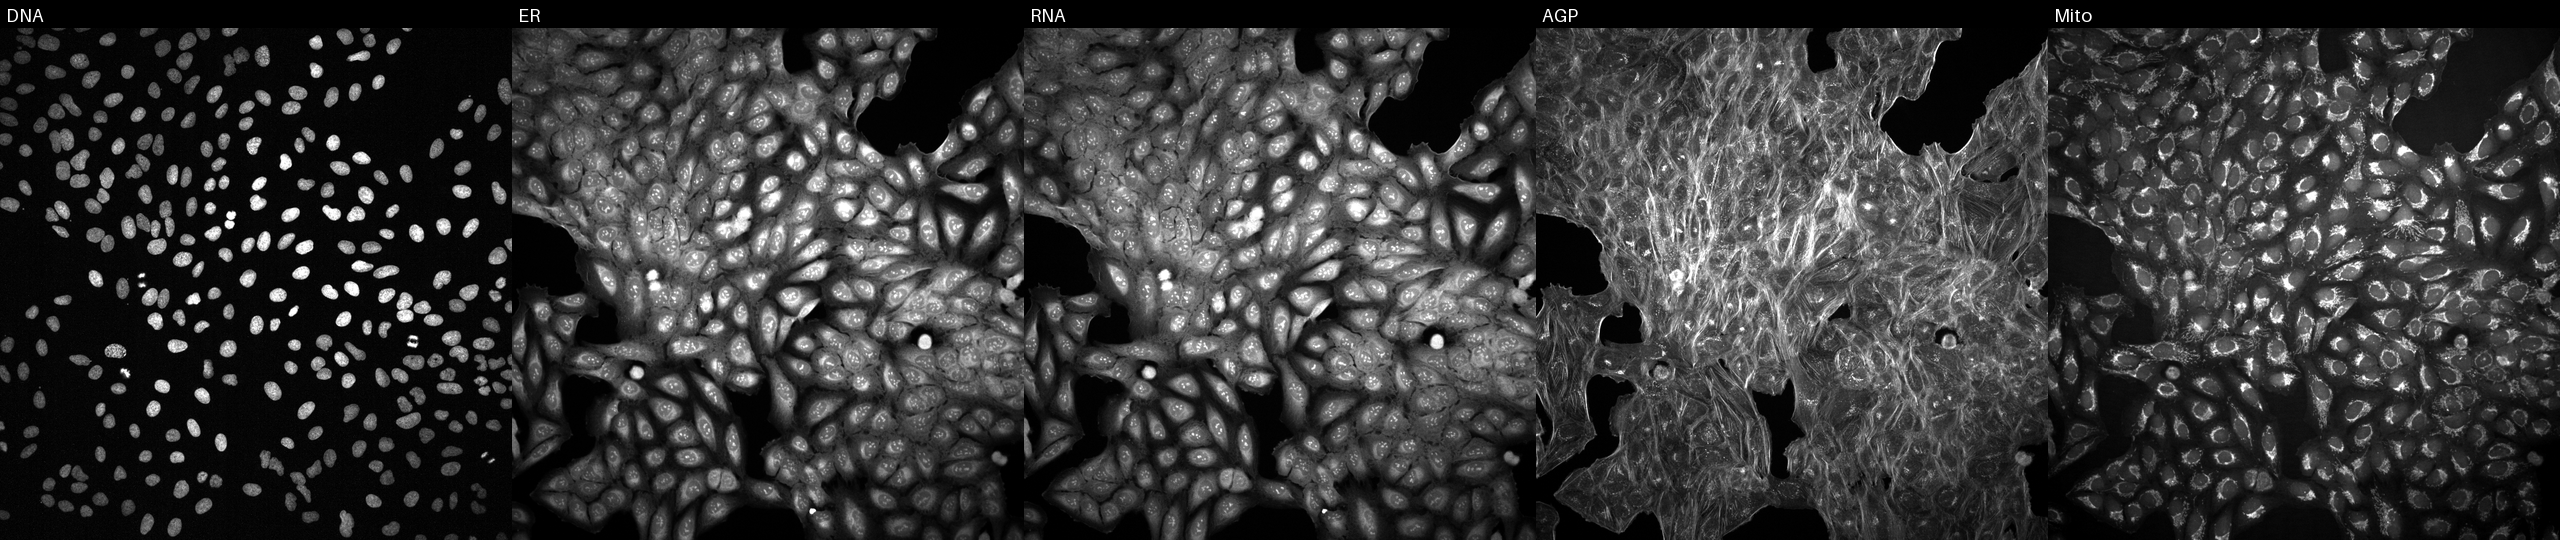
U2OS cells, Cell Painting assay, treated with a small-molecule compound (JUMP id JCP2022_060311). Panels show, left to right, DNA, ER, RNA, AGP, and Mito. Each panel is percentile-stretched 16-bit fluorescence.